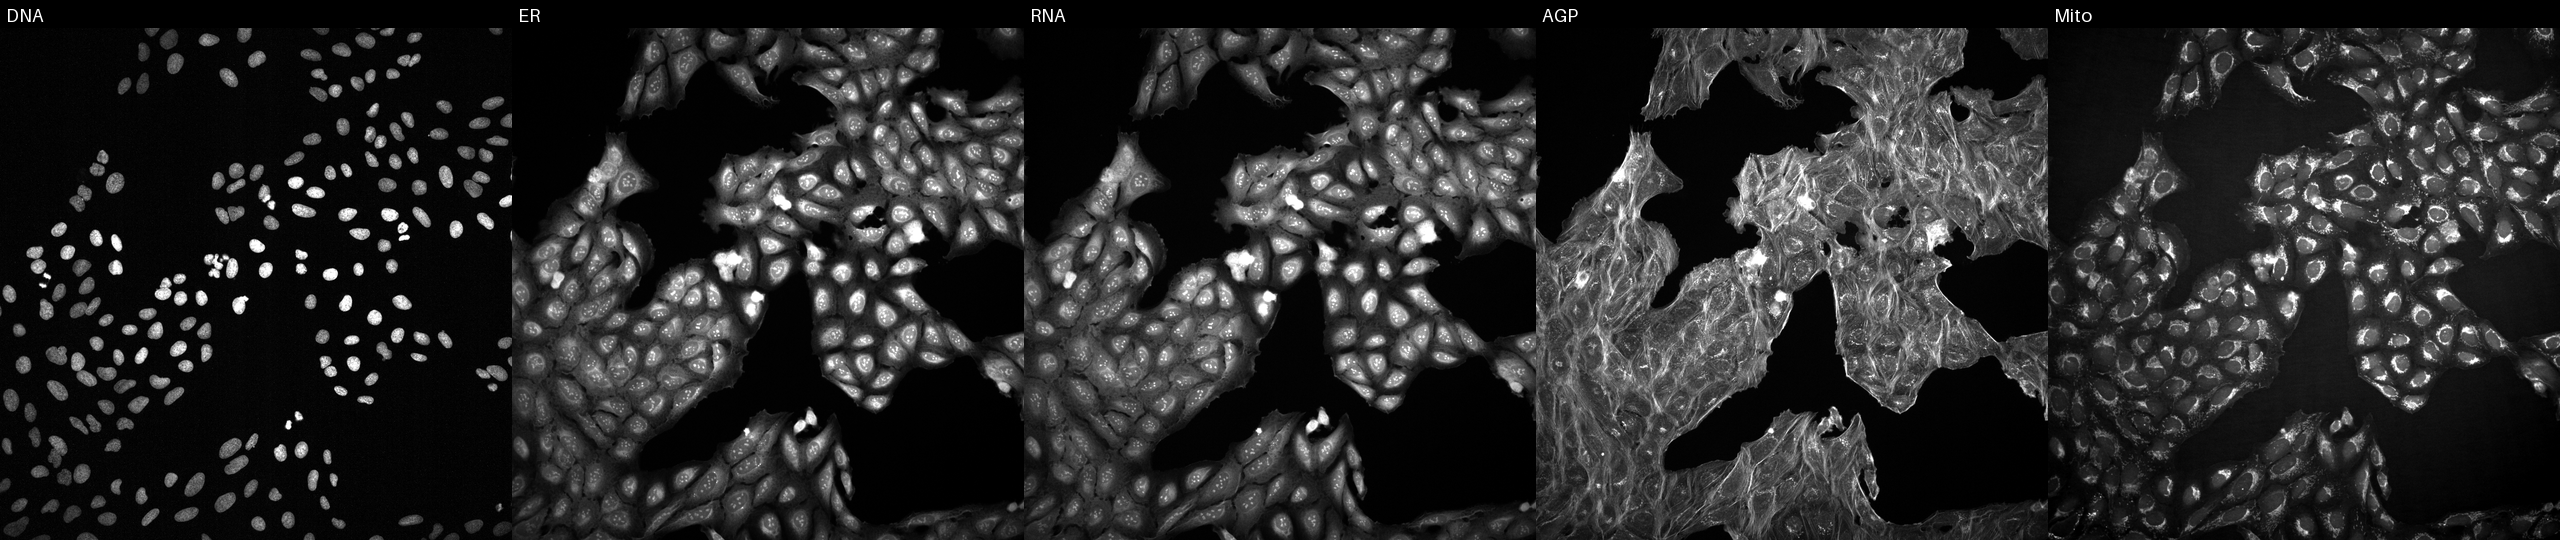
Panels show, left to right, Hoechst 33342, concanavalin A, SYTO 14, phalloidin and WGA, MitoTracker. U2OS osteosarcoma cells perturbed with a small-molecule compound (InChIKey YYOOFJZTRCPVFD-UHFFFAOYSA-N). Cell Painting assay, JUMP-CP dataset. Source 2, plate 1053600674, well B06.